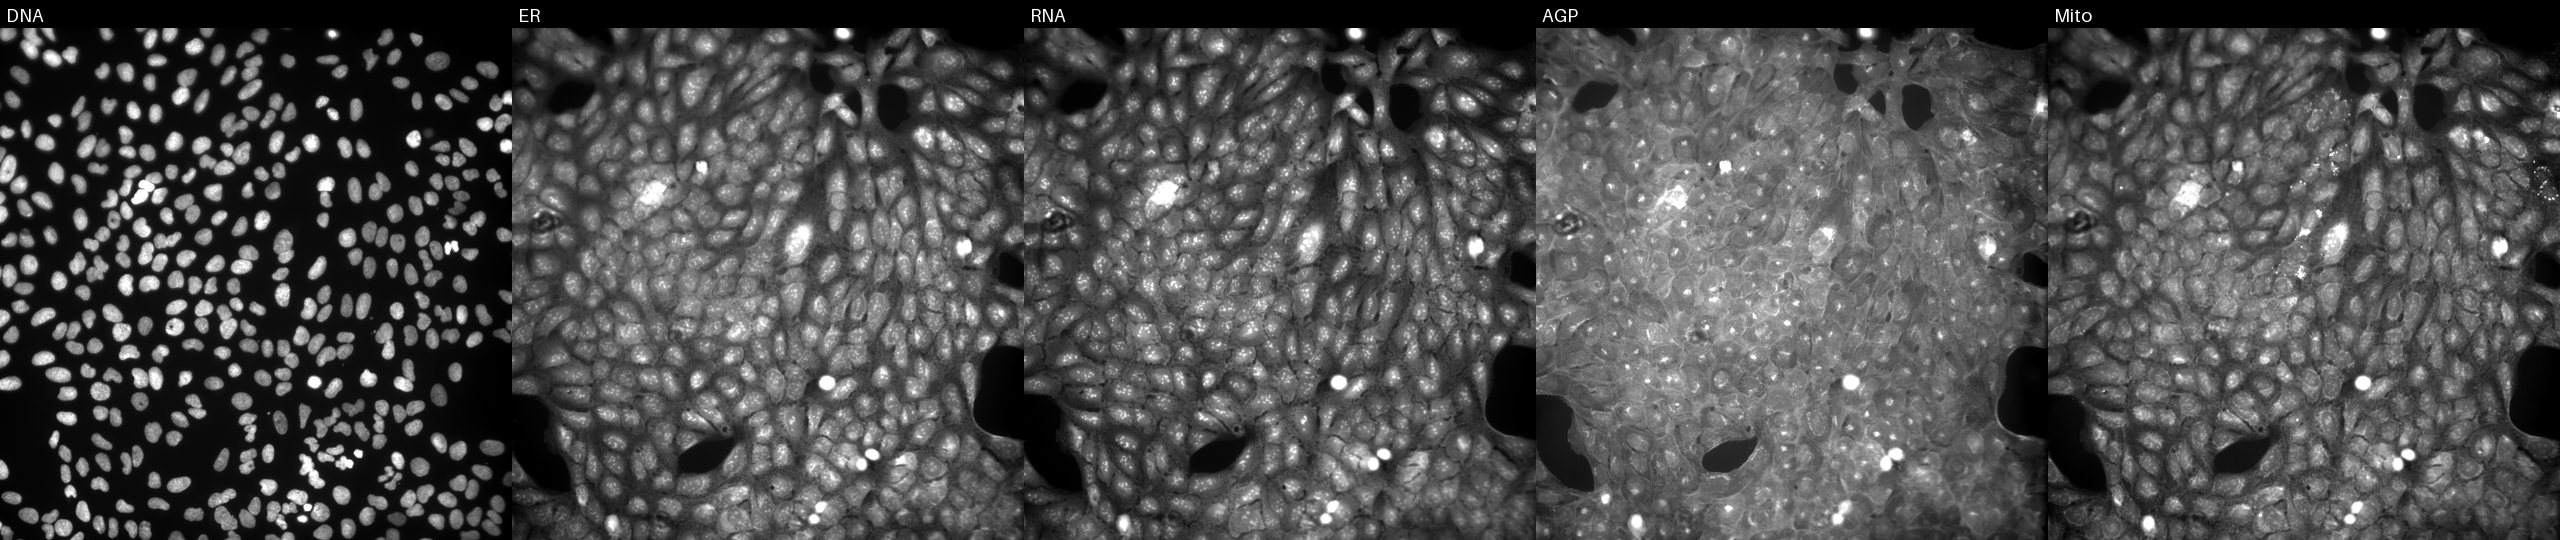
High-content fluorescence microscopy (Cell Painting). Cell line: U2OS. Perturbation: exposed to the positive-control compound quinidine. Channels (left→right): DNA (nuclei); ER (endoplasmic reticulum); RNA (nucleoli and cytoplasmic RNA); AGP (actin cytoskeleton, Golgi, and plasma membrane); Mito (mitochondria).